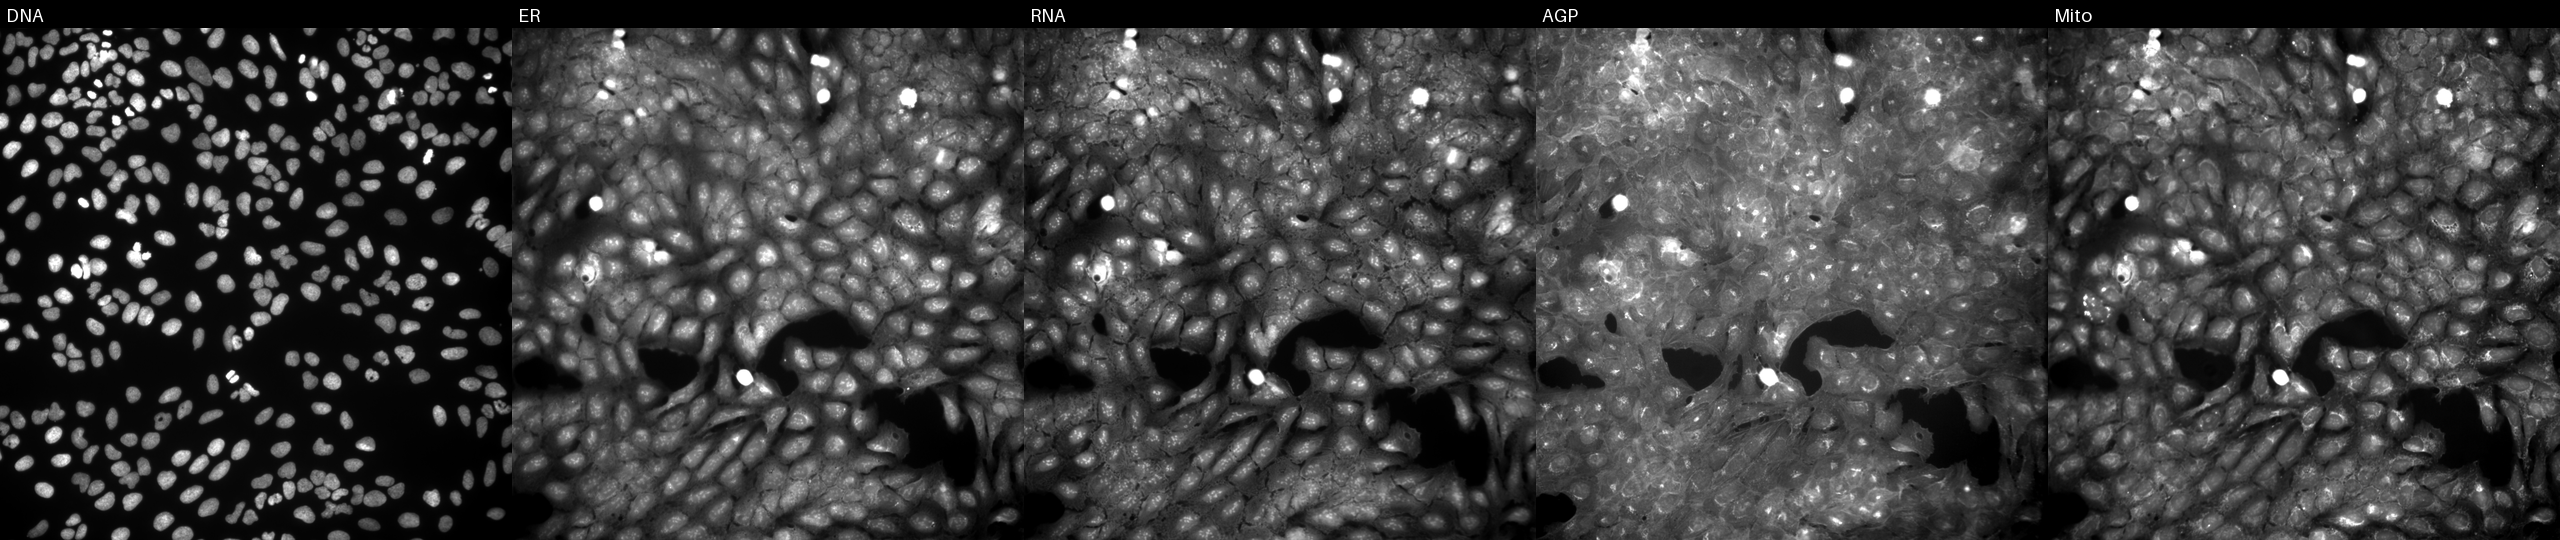
High-content fluorescence microscopy (Cell Painting). Cell line: U2OS. Perturbation: perturbed with a small-molecule compound (JUMP id JCP2022_109523). From left to right: DNA (nuclei); ER (endoplasmic reticulum); RNA (nucleoli and cytoplasmic RNA); AGP (actin cytoskeleton, Golgi, and plasma membrane); Mito (mitochondria).